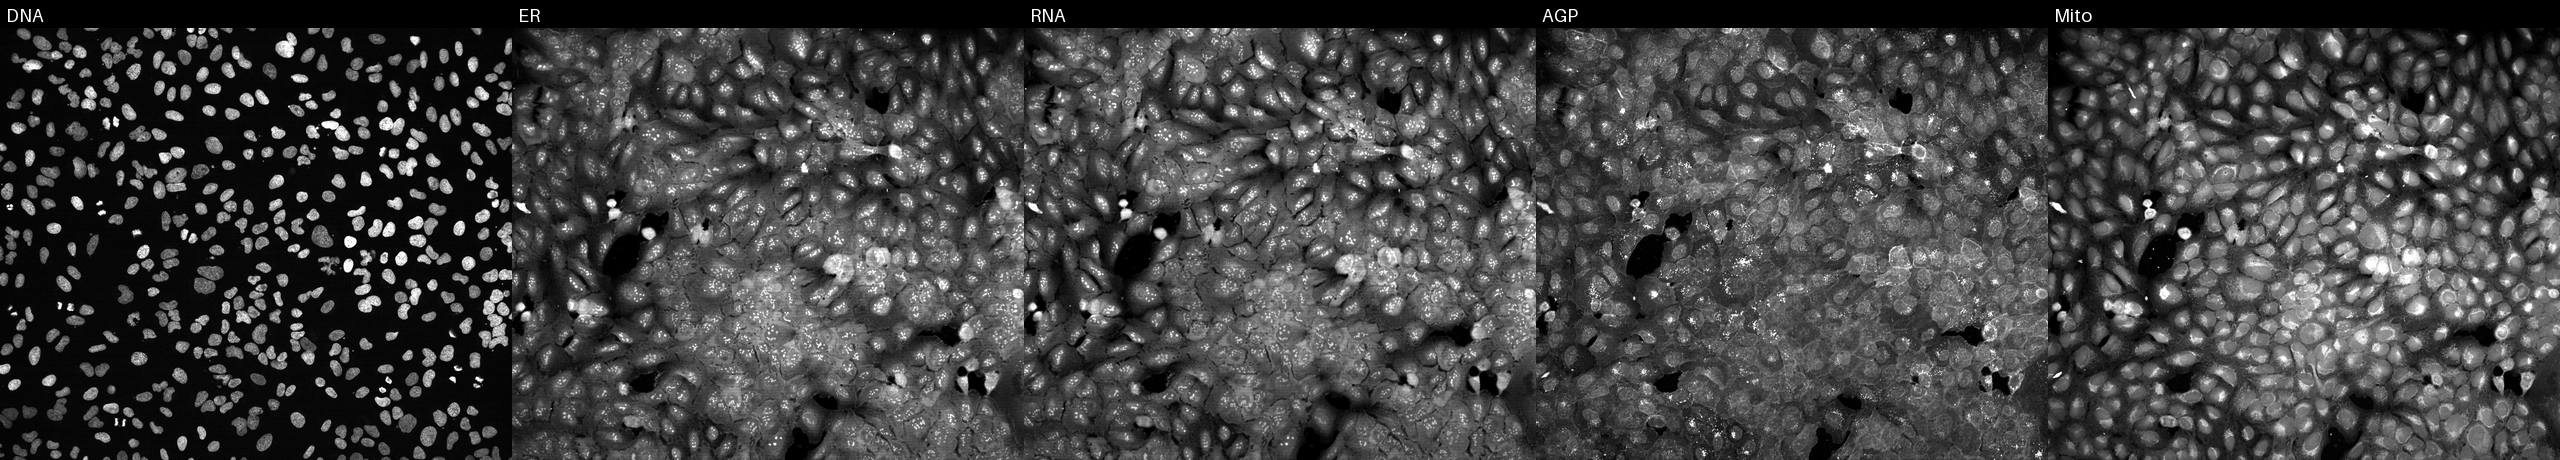
JUMP Cell Painting — CRISPR plate. U2OS cells CRISPR-edited to disrupt CCS (JUMP id JCP2022_801135). Panels show, left to right, DNA (nuclei); ER (endoplasmic reticulum); RNA (nucleoli and cytoplasmic RNA); AGP (actin cytoskeleton, Golgi, and plasma membrane); Mito (mitochondria). Source 13, plate CP-CC9-R1-01, well K08.